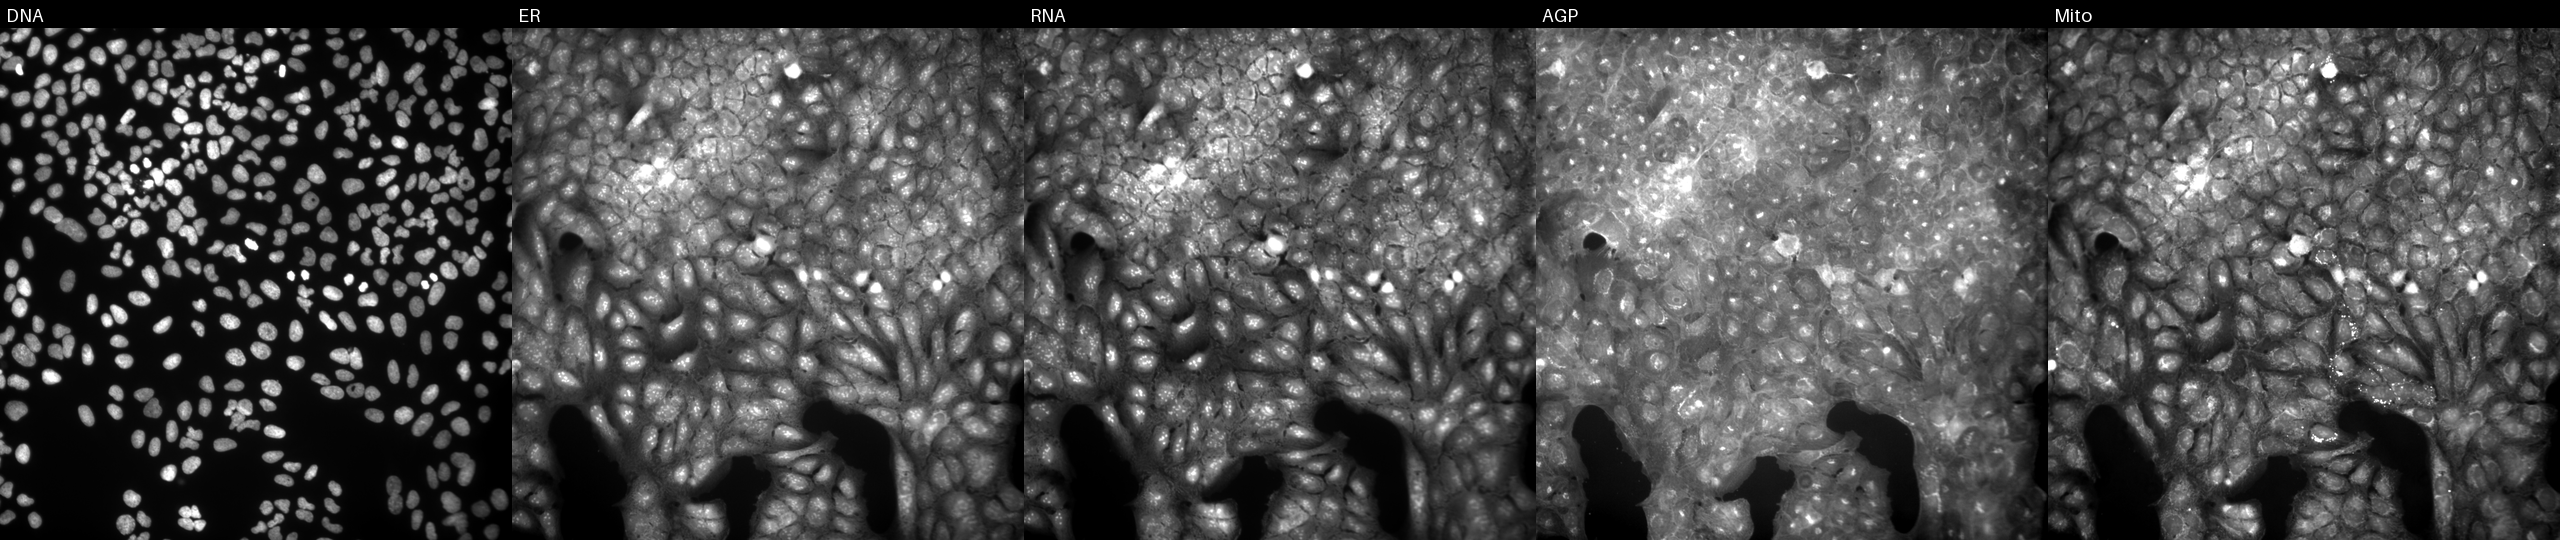
High-content fluorescence microscopy (Cell Painting). Cell line: U2OS. Perturbation: exposed to a small-molecule compound (InChIKey IOZVKDXPBWBUKY-UHFFFAOYSA-N). Panels show, left to right, DNA, ER, RNA, AGP, and Mito.